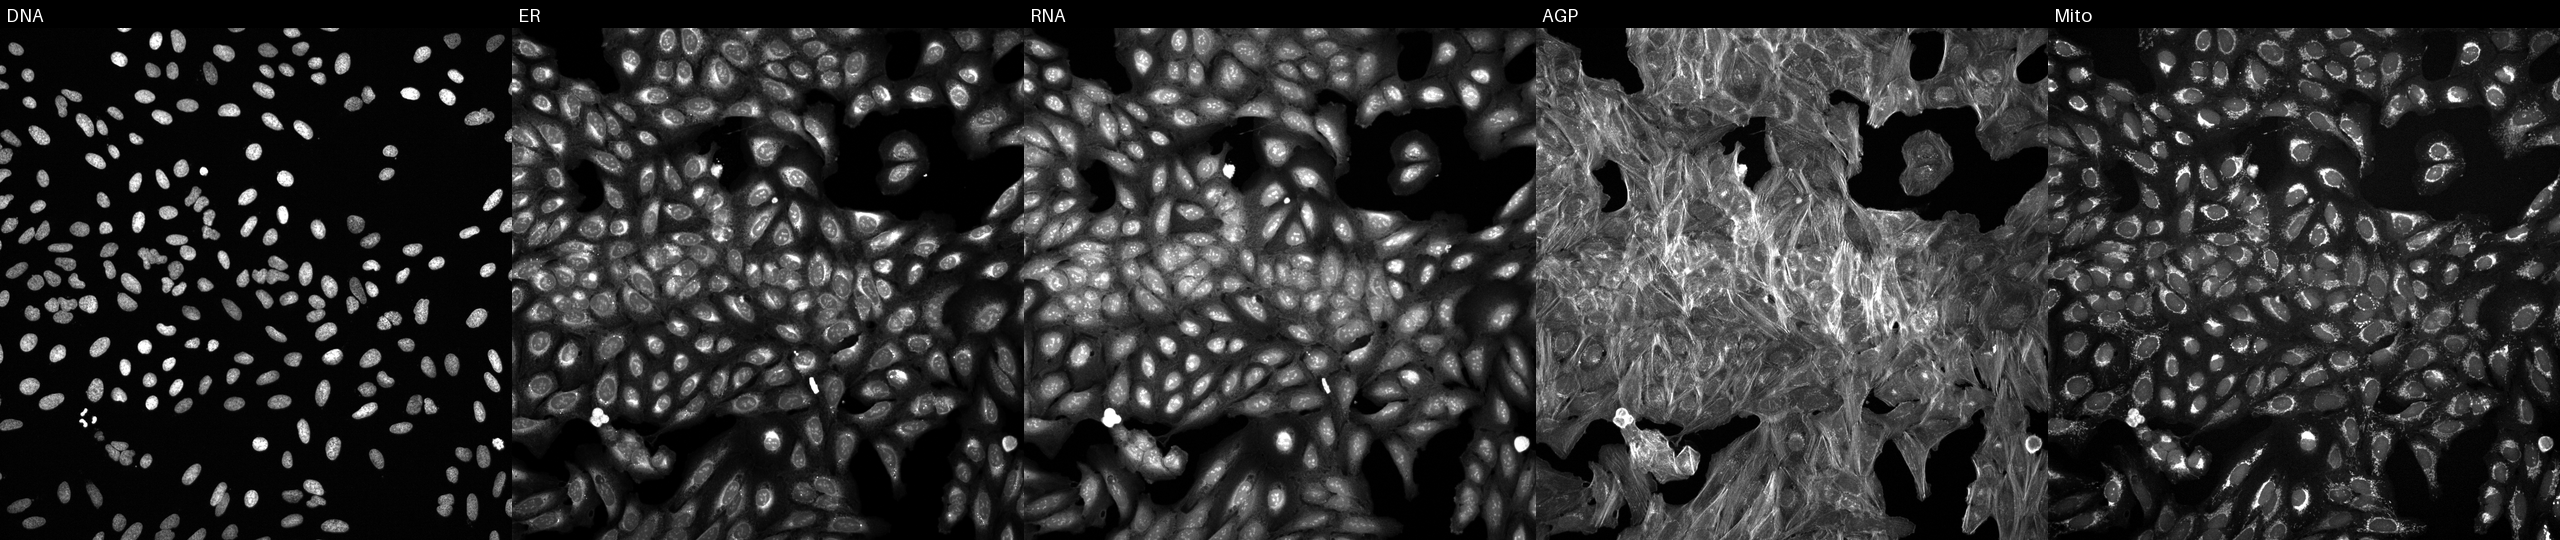
This image strip shows the five Cell Painting channels for a single field of U2OS cells exposed to a small-molecule compound (InChIKey MZYZALZZYCOOBQ-UHFFFAOYSA-N). The five panels, left to right, show DNA, ER, RNA, AGP, and Mito. Source 6, plate 110000293082, well F19.